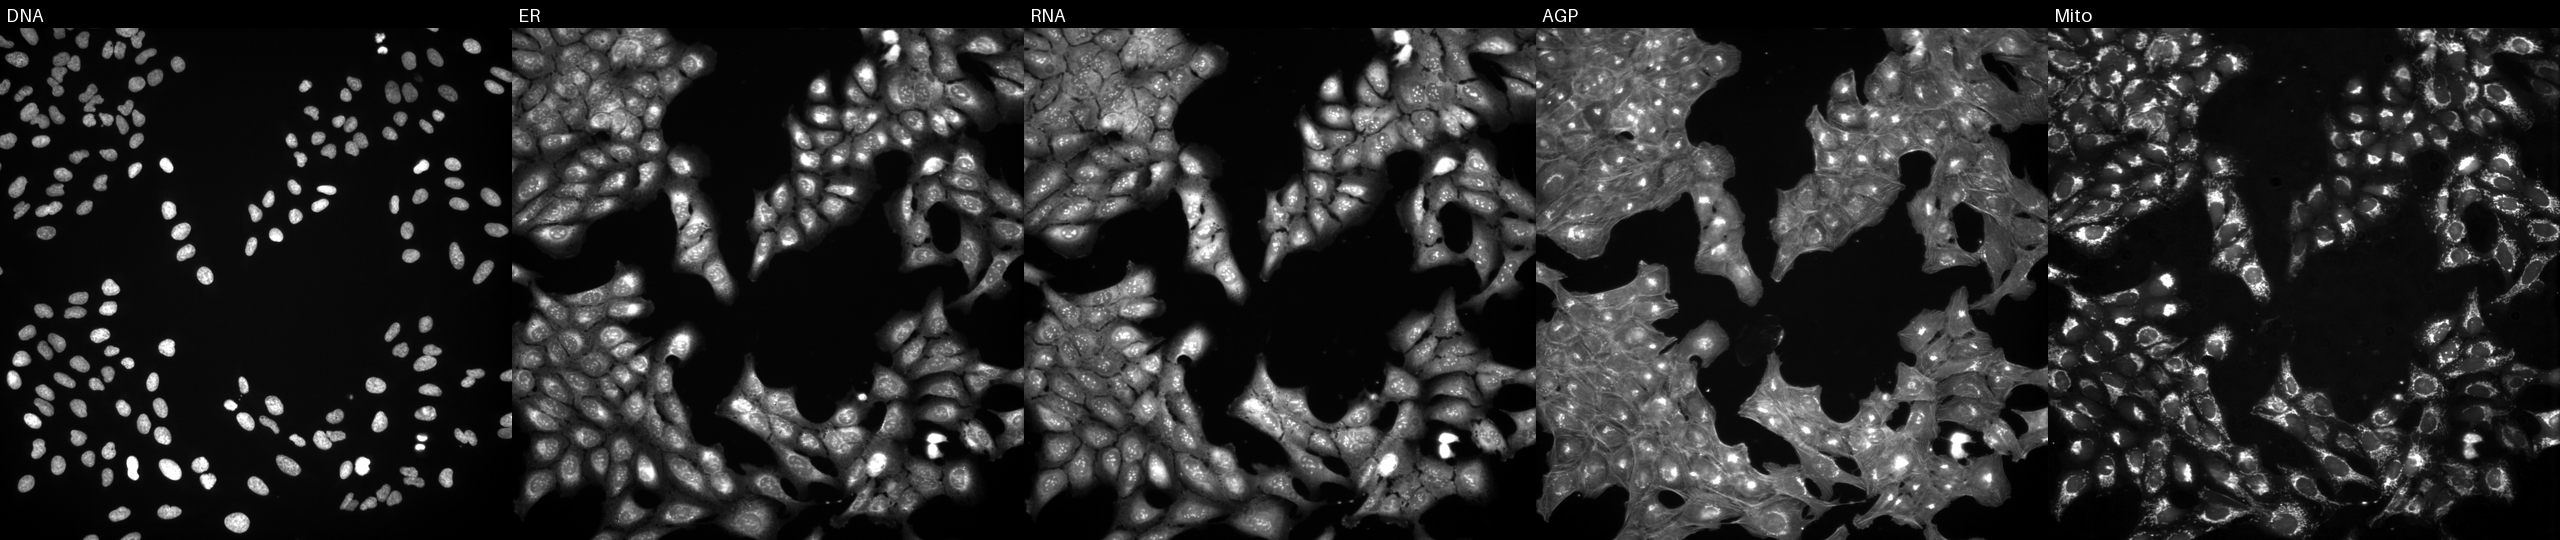
Five-channel Cell Painting image of U2OS cells exposed to a small-molecule compound (InChIKey BGUFMGGQGMOYJQ-UHFFFAOYSA-N) (JUMP id JCP2022_006258). From left to right: DNA, ER, RNA, AGP, and Mito.